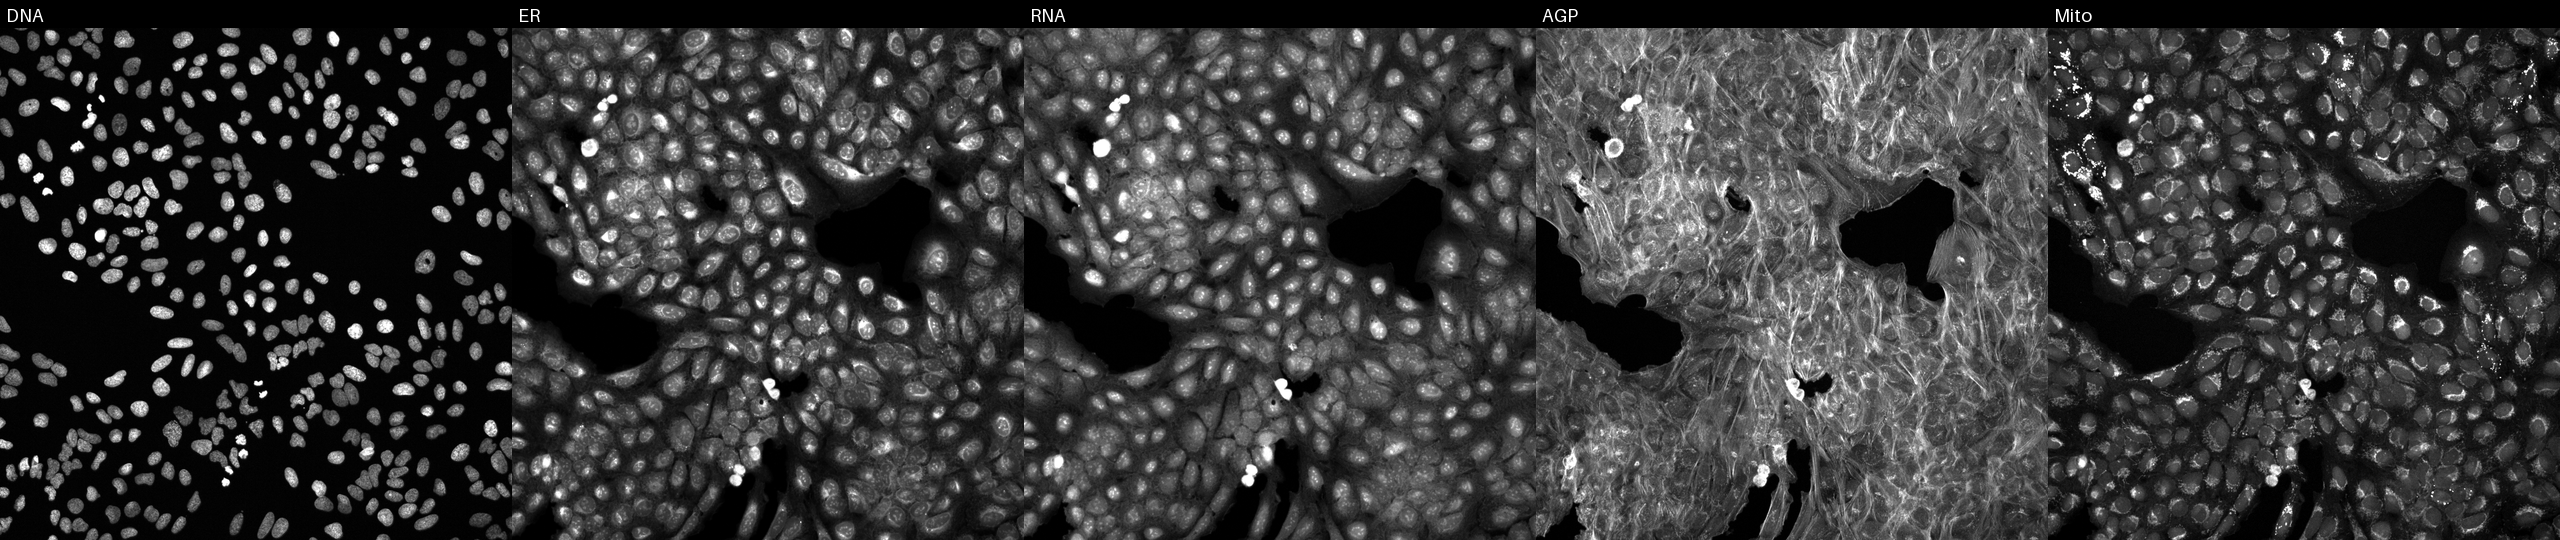
Five-channel Cell Painting image of U2OS cells treated with a small-molecule compound (InChIKey GVJHHUAWPYXKBD-UHFFFAOYSA-N). From left to right: DNA (nuclei); ER (endoplasmic reticulum); RNA (nucleoli and cytoplasmic RNA); AGP (actin cytoskeleton, Golgi, and plasma membrane); Mito (mitochondria).